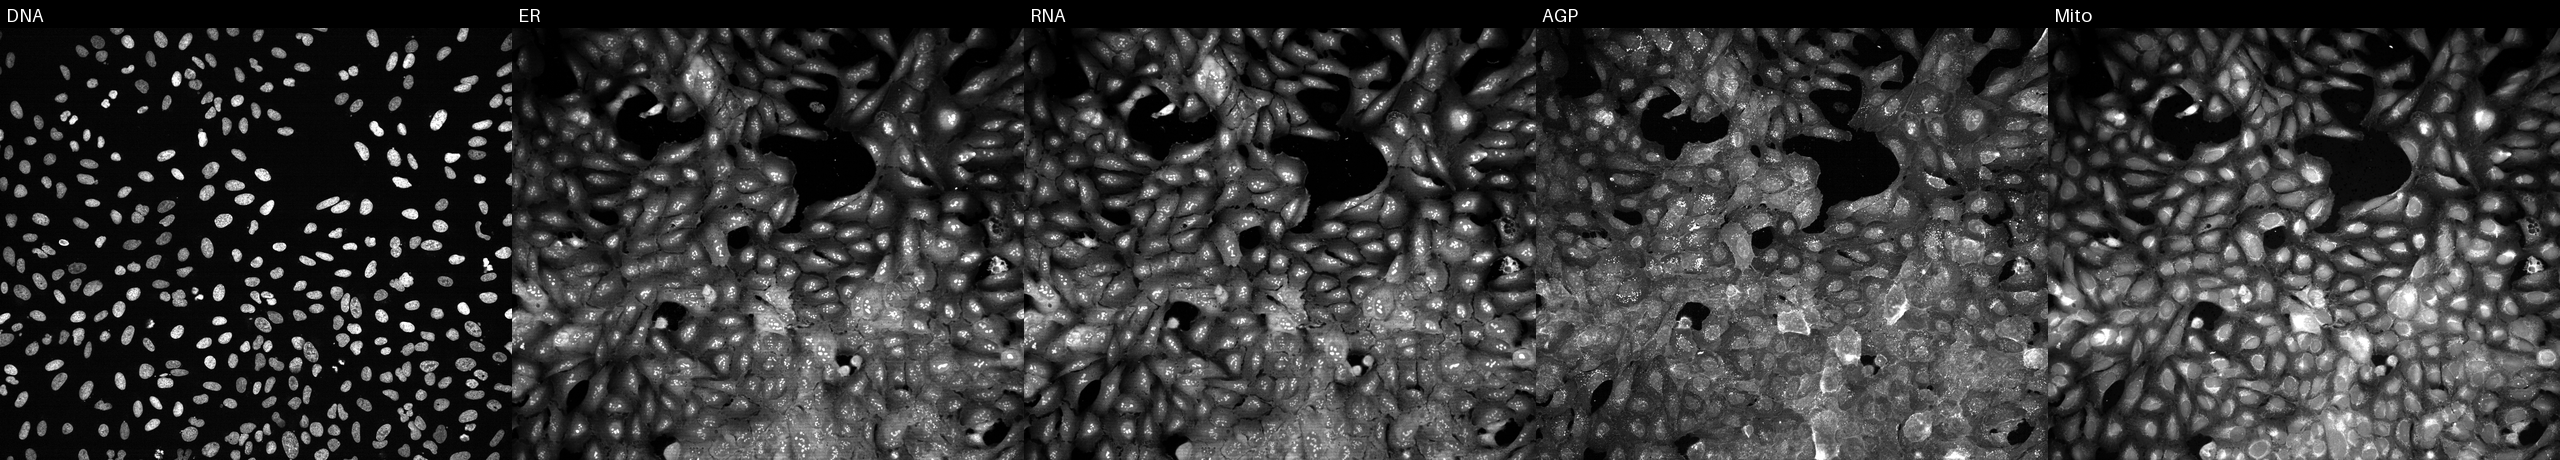
U2OS cells, Cell Painting assay, CRISPR-edited to disrupt RAB5B. Channels (left→right): DNA, ER, RNA, AGP, and Mito. Each panel is percentile-stretched 16-bit fluorescence.